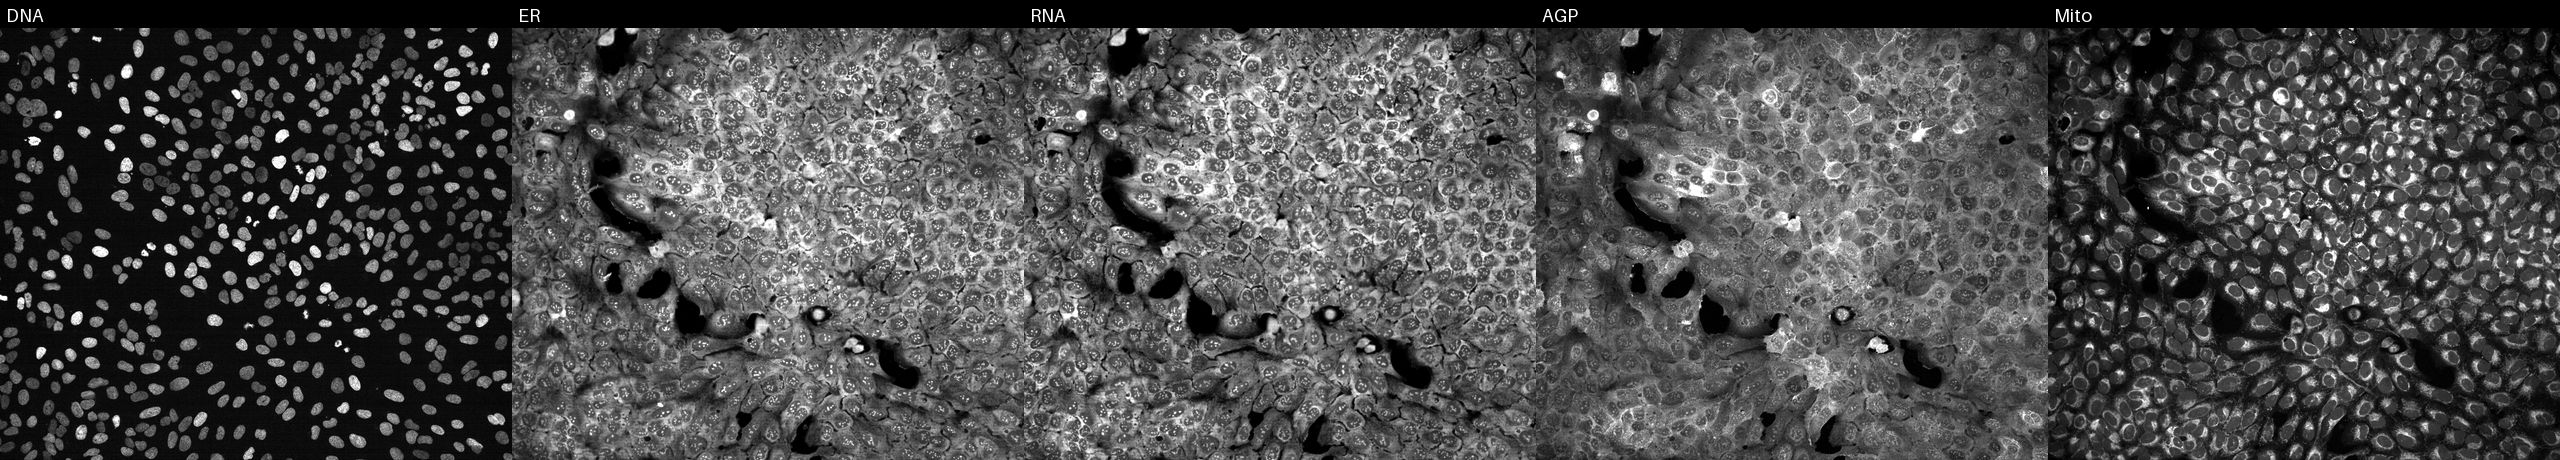
JUMP Cell Painting — CRISPR plate. U2OS cells following CRISPR knockout of GALNT4 (JUMP id JCP2022_802596). Channels (left→right): Hoechst 33342, concanavalin A, SYTO 14, phalloidin and WGA, MitoTracker.